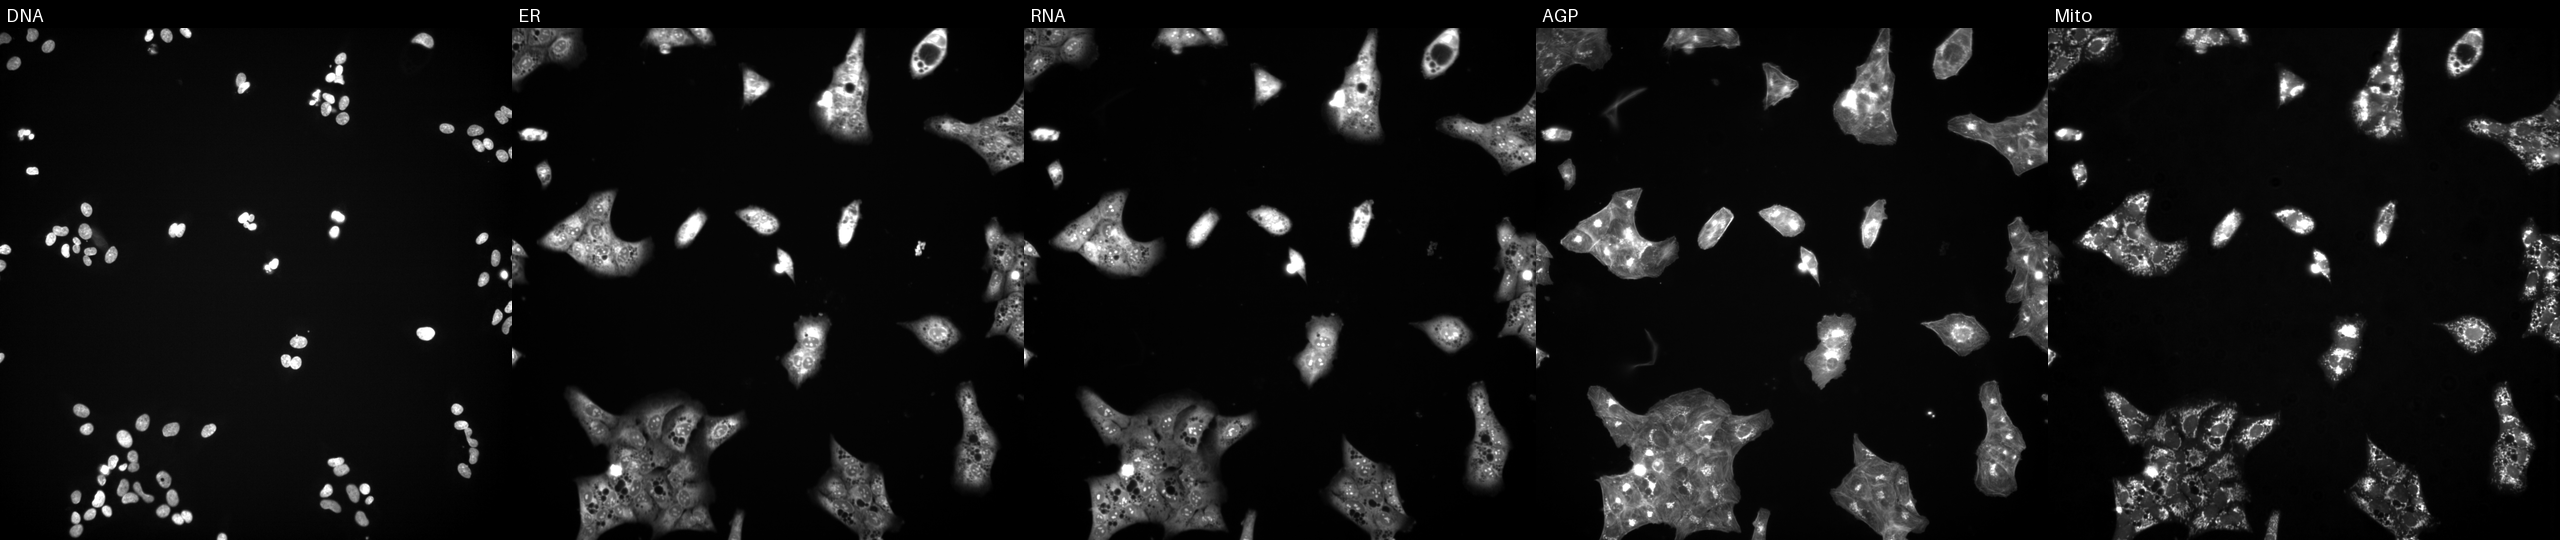
The five panels, left to right, show Hoechst 33342, concanavalin A, SYTO 14, phalloidin and WGA, MitoTracker. U2OS osteosarcoma cells treated with a small-molecule compound [SMILES: CC1CN(CC(=O)Nc2ccc3c(c2)Cc2cccc(-c4cc(=O)cc(N5CCOCC5)o4)c2S3)CC(C)O1]. Cell Painting assay, JUMP-CP dataset.